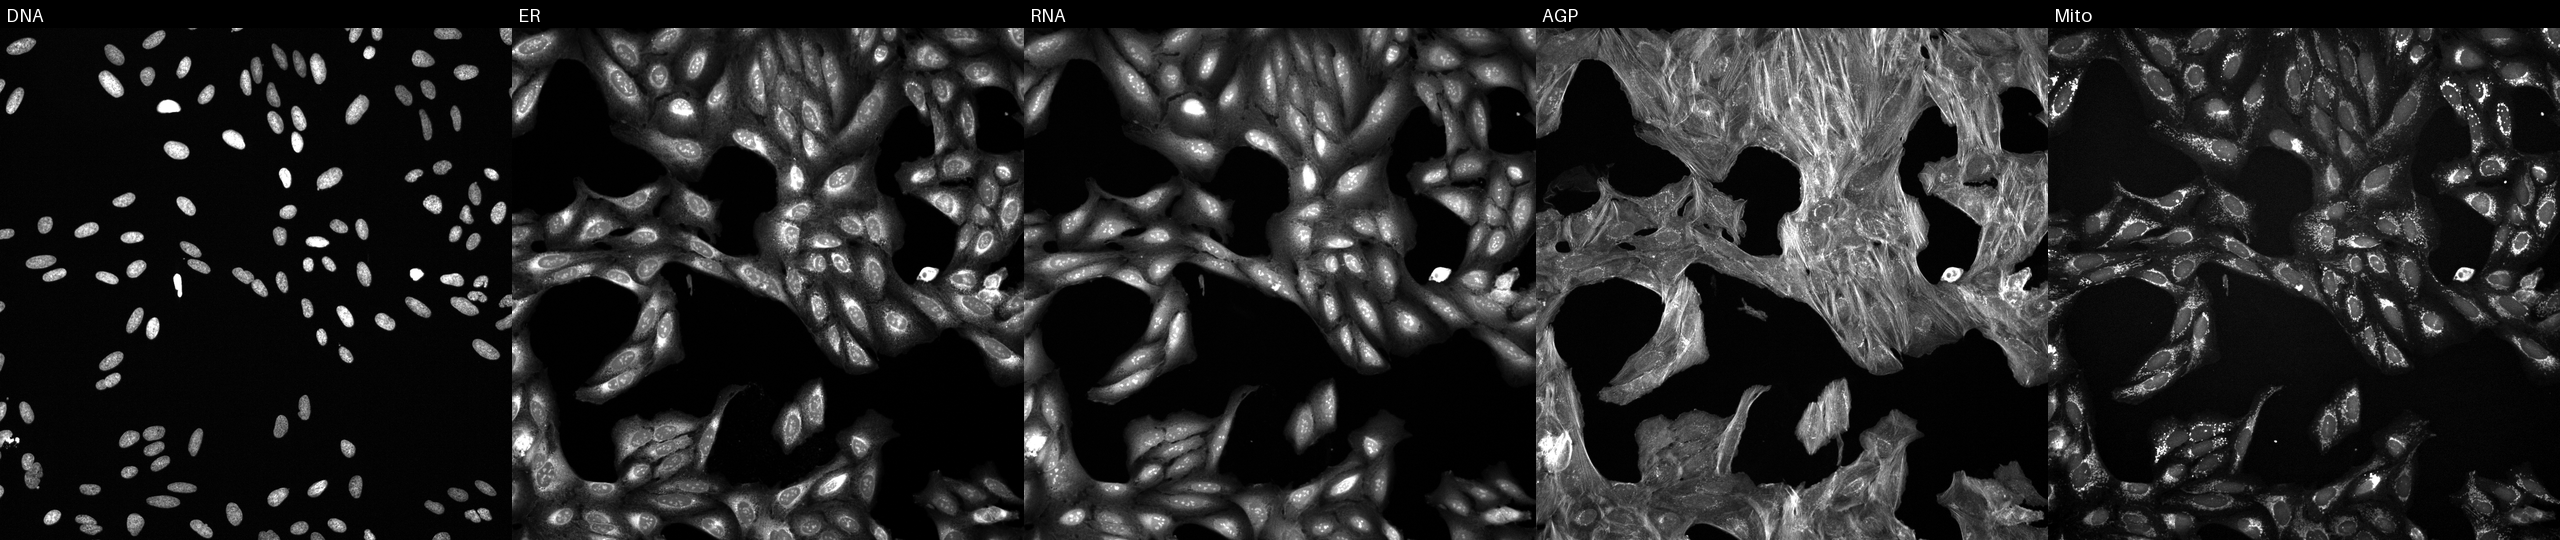
JUMP Cell Painting — COMPOUND plate. U2OS cells perturbed with a small-molecule compound (InChIKey YXZFRJURENMMIW-UHFFFAOYSA-N) [SMILES: Cn1c(-c2ccc3c(c2)OCO3)c[nH]c1=NC(=O)c1ccc(F)cc1]. Channels (left→right): DNA (nuclei); ER (endoplasmic reticulum); RNA (nucleoli and cytoplasmic RNA); AGP (actin cytoskeleton, Golgi, and plasma membrane); Mito (mitochondria).